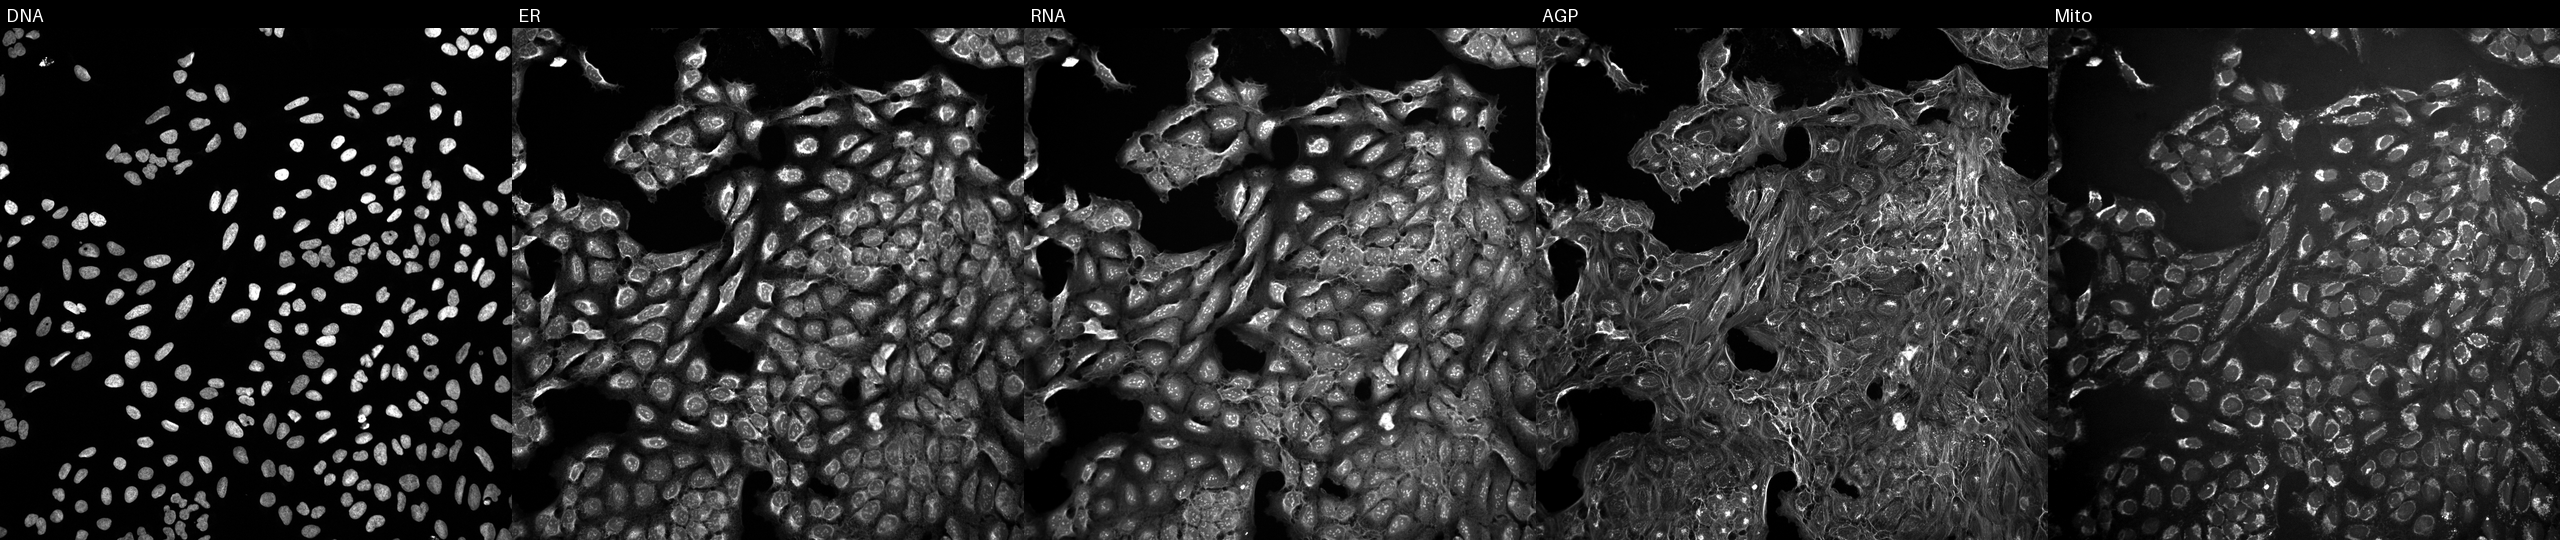
U2OS cells, Cell Painting assay, perturbed with a small-molecule compound [SMILES: COCCNC(=O)C1CCCCC(=O)N1Cc1ccccc1]. Channels (left→right): Hoechst 33342, concanavalin A, SYTO 14, phalloidin and WGA, MitoTracker. Each panel is percentile-stretched 16-bit fluorescence. Source 10, plate Dest210531-152324, well N07.